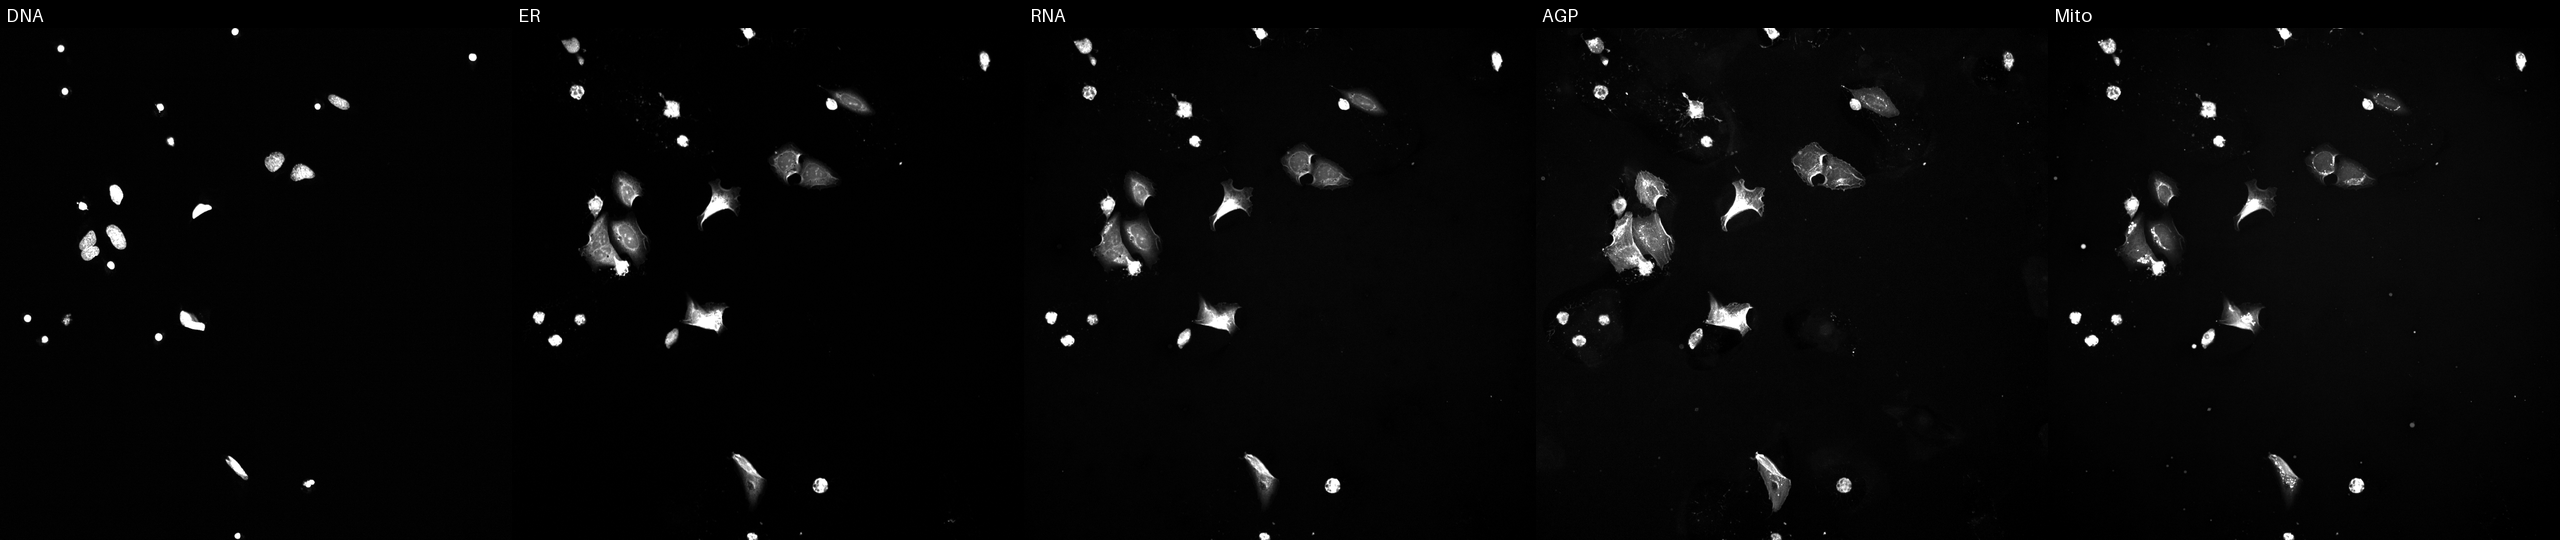
Five-channel Cell Painting image of U2OS cells exposed to a small-molecule compound (InChIKey UTBOEBCWXGDOGI-UHFFFAOYSA-N) [SMILES: C=C(NC(=O)C(=C)NC(=O)c1csc(C2=NC3c4csc(n4)C4NC(=O)c5csc(n5)C(C(C)(O)C(C)O)NC(=O)C5CSC(=N5)C(=CC)NC(=O)C(C(C)O)NC(=O)c5csc(n5)C3(CC2)NC(=O)C(C)NC(=O)C(=C)NC(=O)C(C)NC(=O)C(C(C)CC)Nc2ccc3c(c2O)NC(=CC3C(C)O)C(=O)OC4C)n1)C(N)=O]. The five panels, left to right, show DNA, ER, RNA, AGP, and Mito.